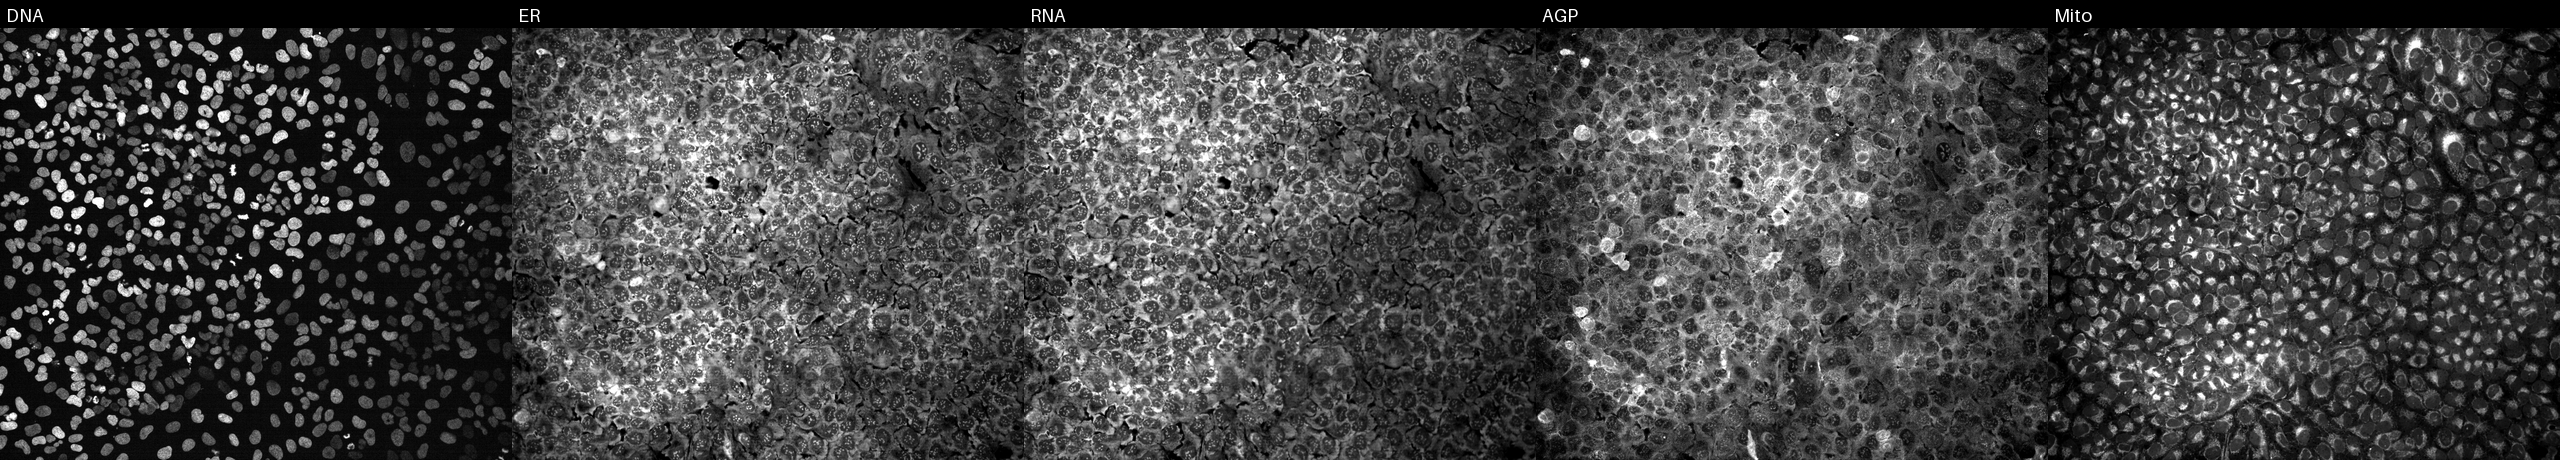
Five-channel Cell Painting image of U2OS cells treated with DMSO vehicle only (negative control). Channels (left→right): DNA, ER, RNA, AGP, and Mito. Source 13, plate CP-CC9-R4-03, well H23.